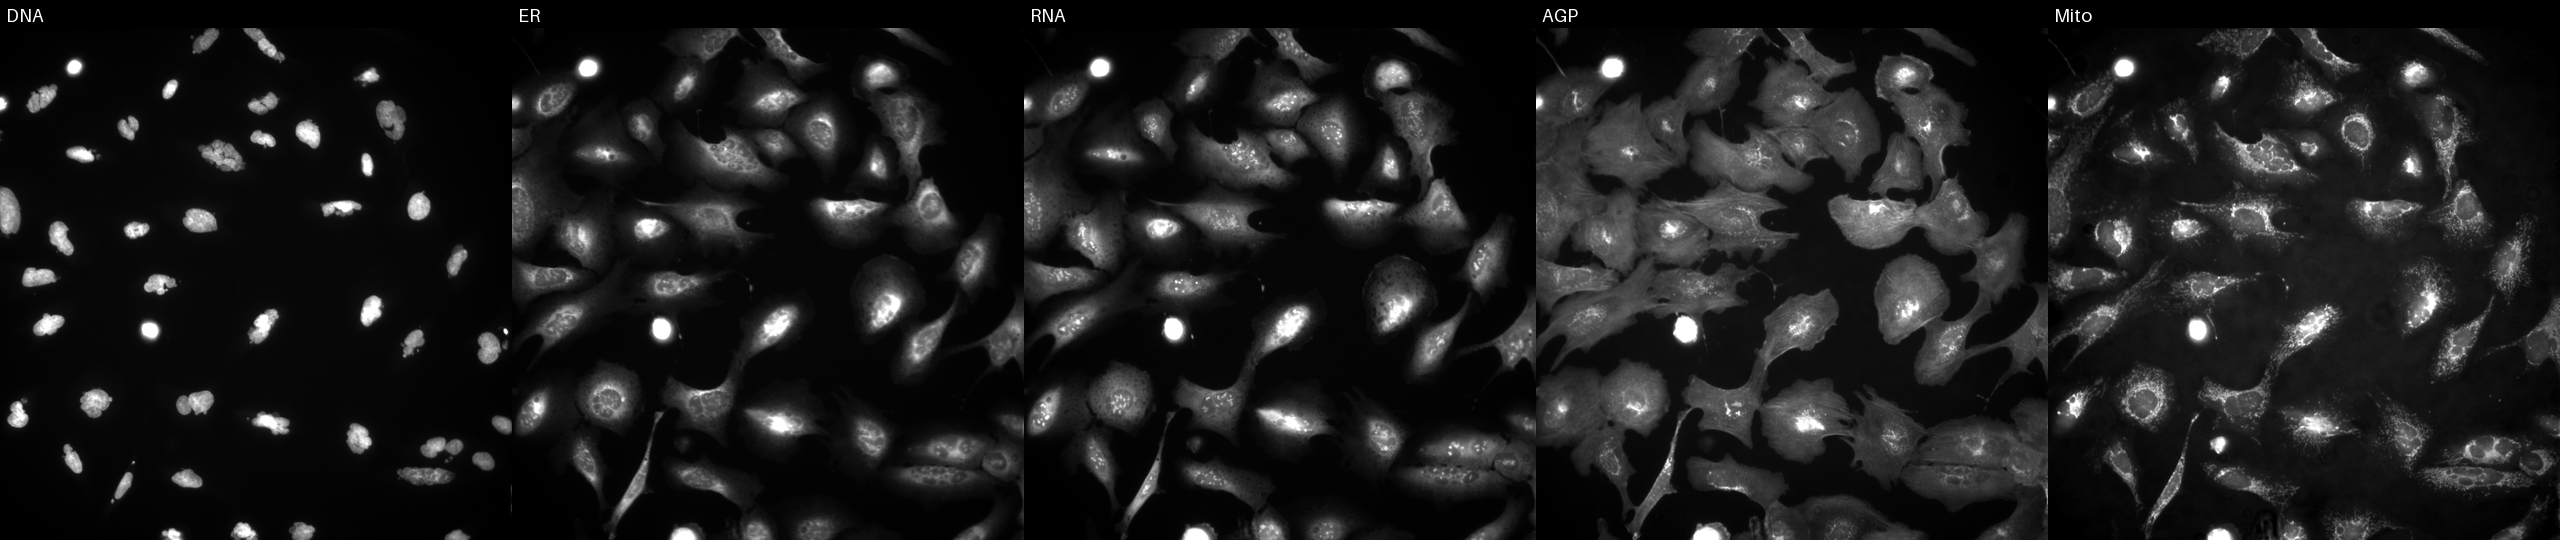
Panels show, left to right, DNA (nuclei); ER (endoplasmic reticulum); RNA (nucleoli and cytoplasmic RNA); AGP (actin cytoskeleton, Golgi, and plasma membrane); Mito (mitochondria). U2OS osteosarcoma cells treated with AMG900 (positive-control compound). Cell Painting assay, JUMP-CP dataset.